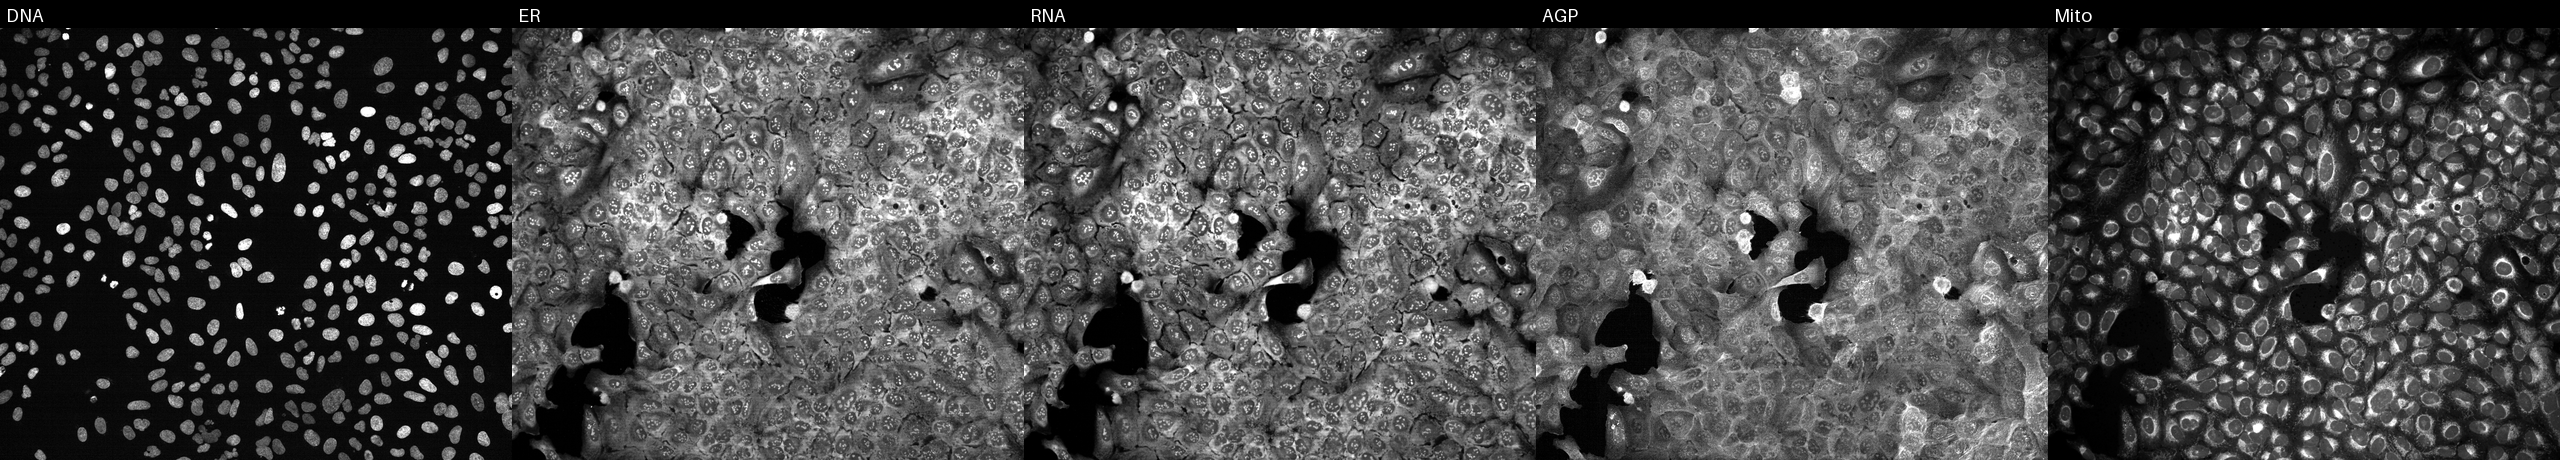
U2OS cells, Cell Painting assay, CRISPR-edited to disrupt DRG2. From left to right: DNA (nuclei); ER (endoplasmic reticulum); RNA (nucleoli and cytoplasmic RNA); AGP (actin cytoskeleton, Golgi, and plasma membrane); Mito (mitochondria). Each panel is percentile-stretched 16-bit fluorescence. Source 13, plate CP-CC9-R2-02, well P08.